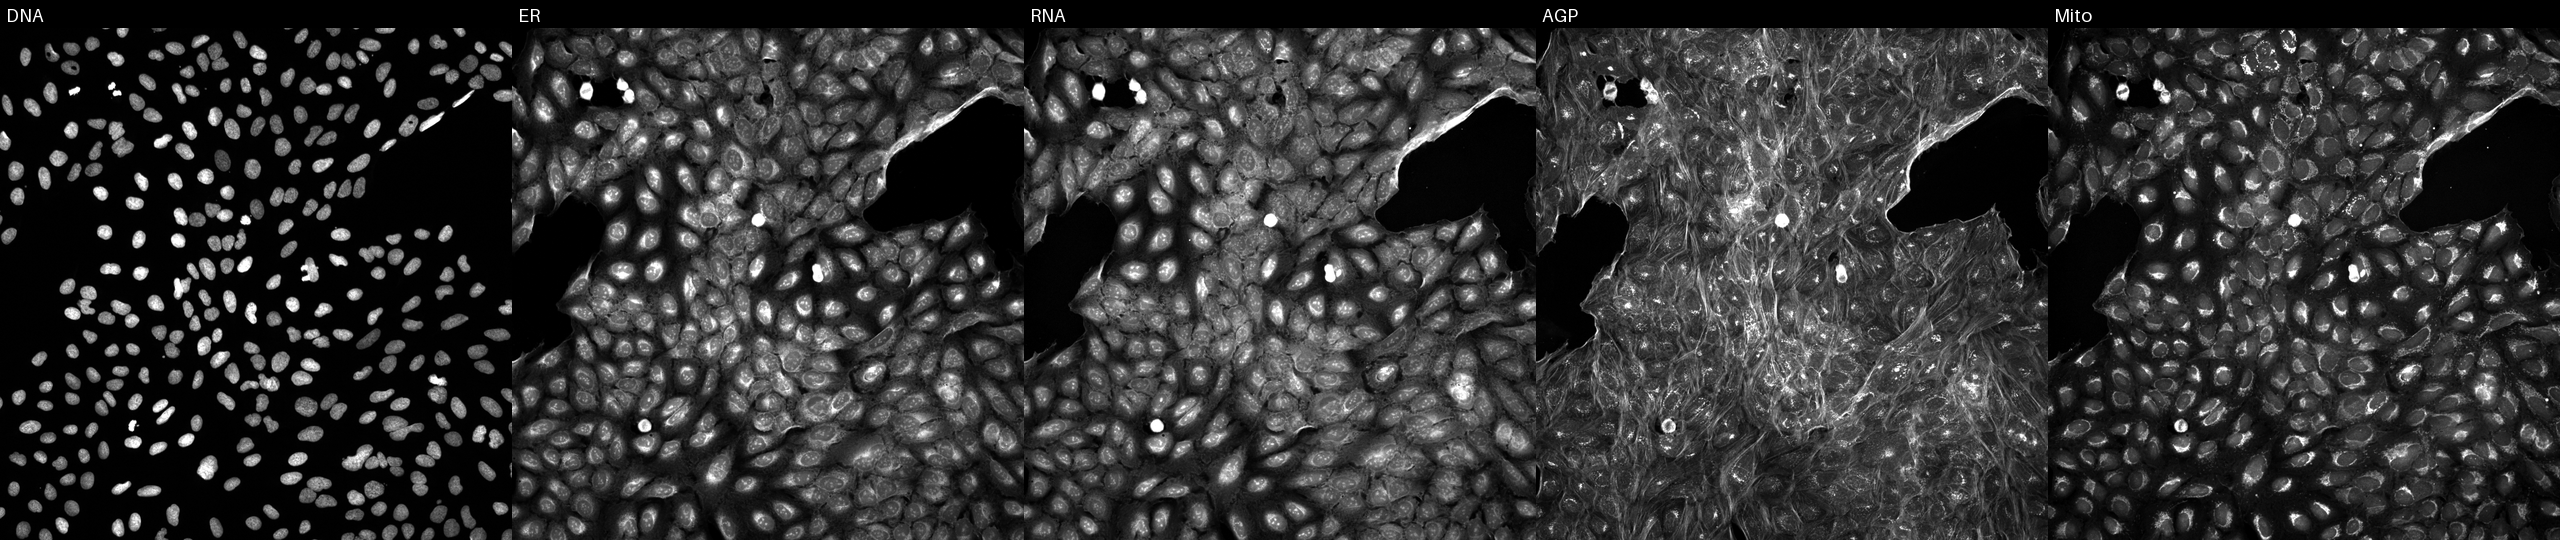
U2OS cells, Cell Painting assay, treated with a small-molecule compound (InChIKey CKTSBUTUHBMZGZ-UHFFFAOYSA-N) (JUMP id JCP2022_011759). The five panels, left to right, show DNA (nuclei); ER (endoplasmic reticulum); RNA (nucleoli and cytoplasmic RNA); AGP (actin cytoskeleton, Golgi, and plasma membrane); Mito (mitochondria). Each panel is percentile-stretched 16-bit fluorescence.